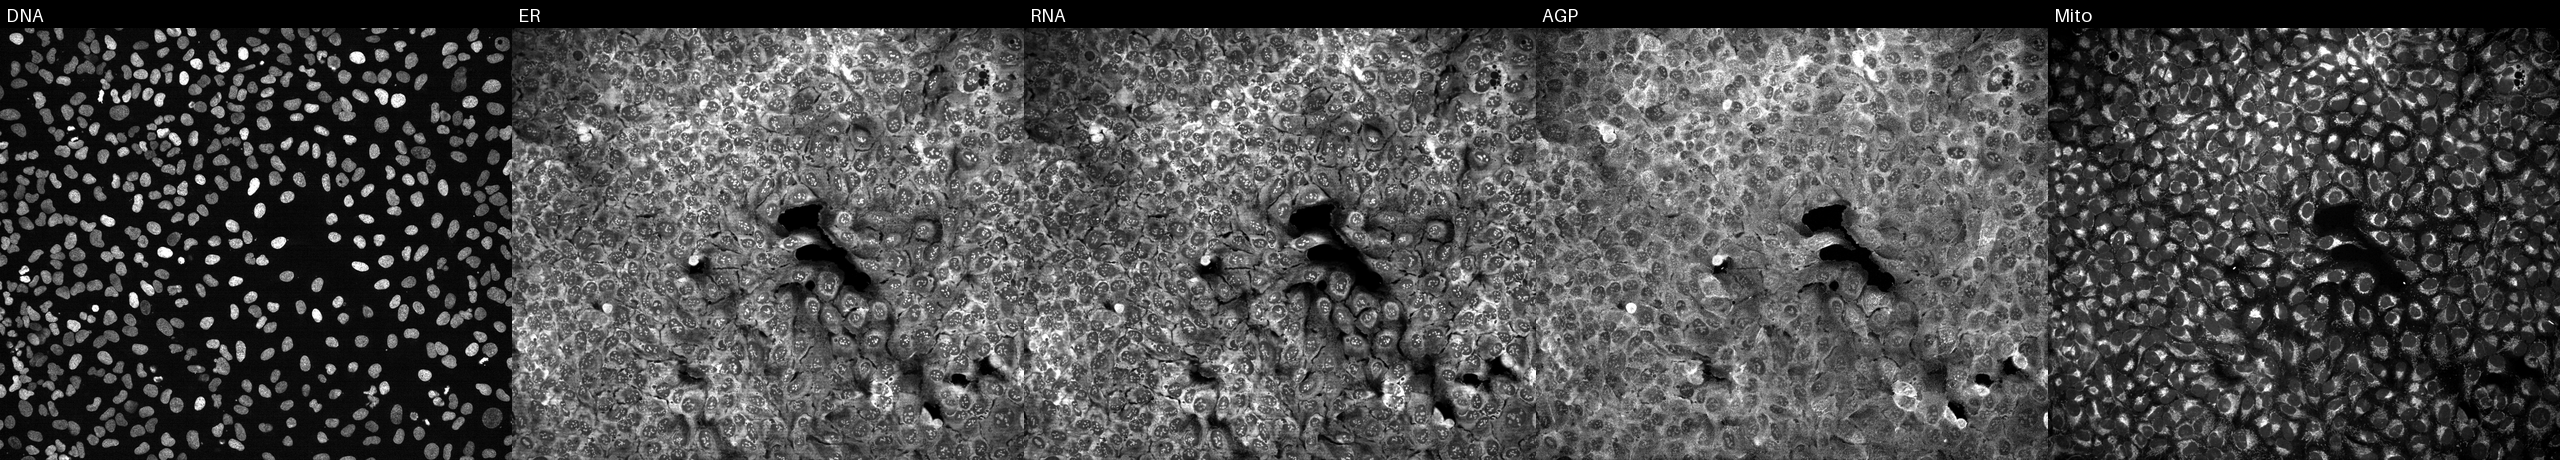
JUMP Cell Painting — CRISPR plate. U2OS cells following CRISPR knockout of NMT2 (JUMP id JCP2022_804627). From left to right: DNA, ER, RNA, AGP, and Mito.